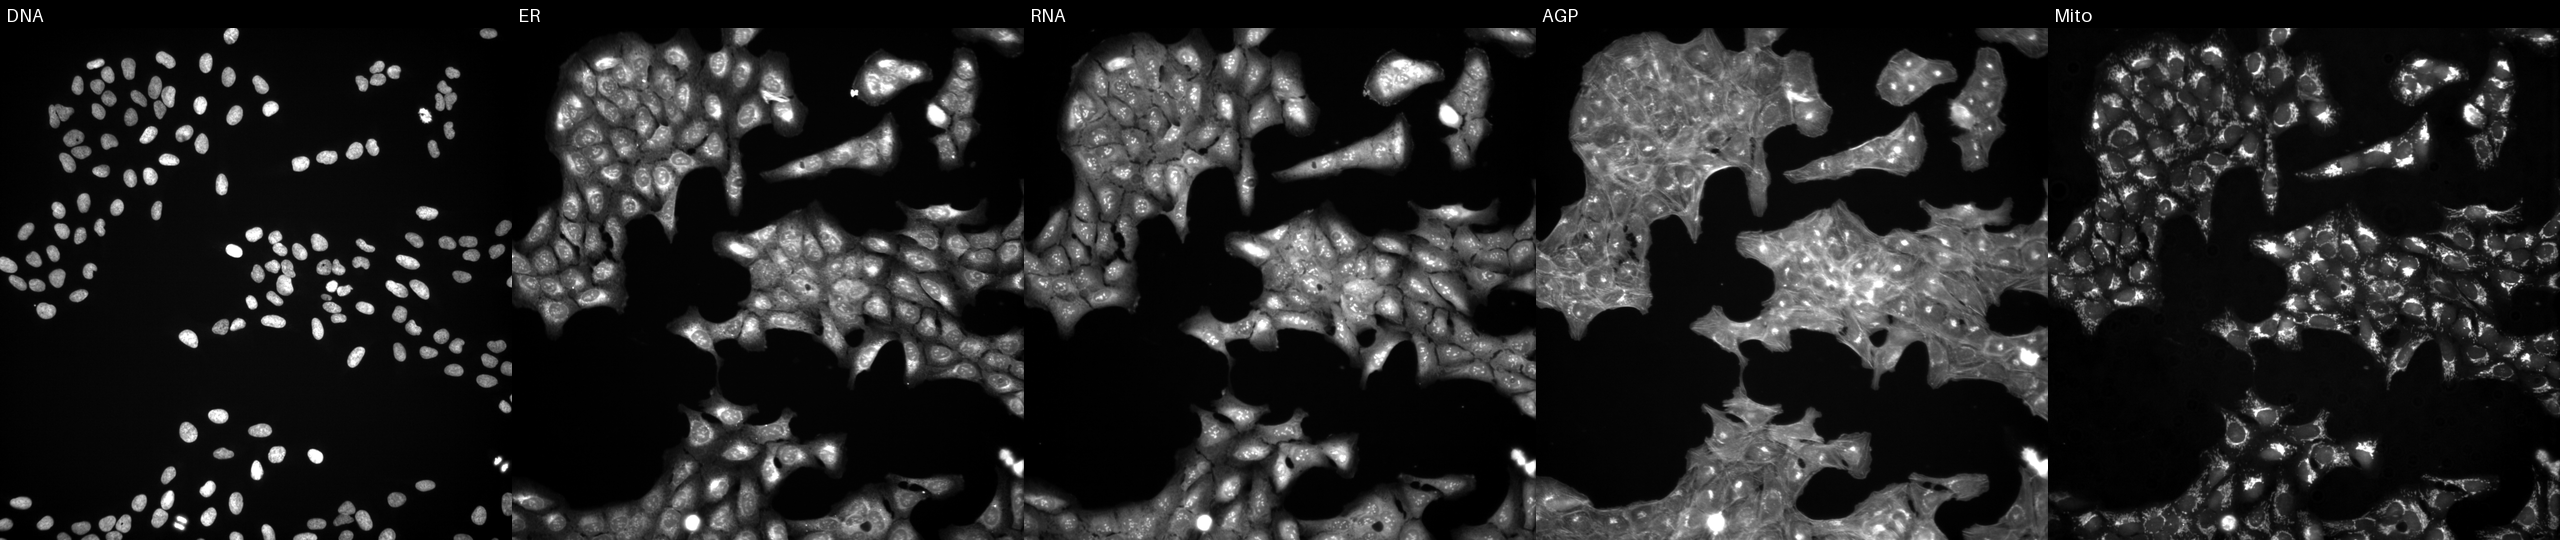
Five-channel Cell Painting image of U2OS cells exposed to a small-molecule compound (InChIKey ULYONBAOIMCNEH-UHFFFAOYSA-N) [SMILES: COc1ccc(Cl)cc1C1(F)C(=O)Nc2cc(C(F)(F)F)ccc21] (JUMP id JCP2022_090051). From left to right: Hoechst 33342, concanavalin A, SYTO 14, phalloidin and WGA, MitoTracker.